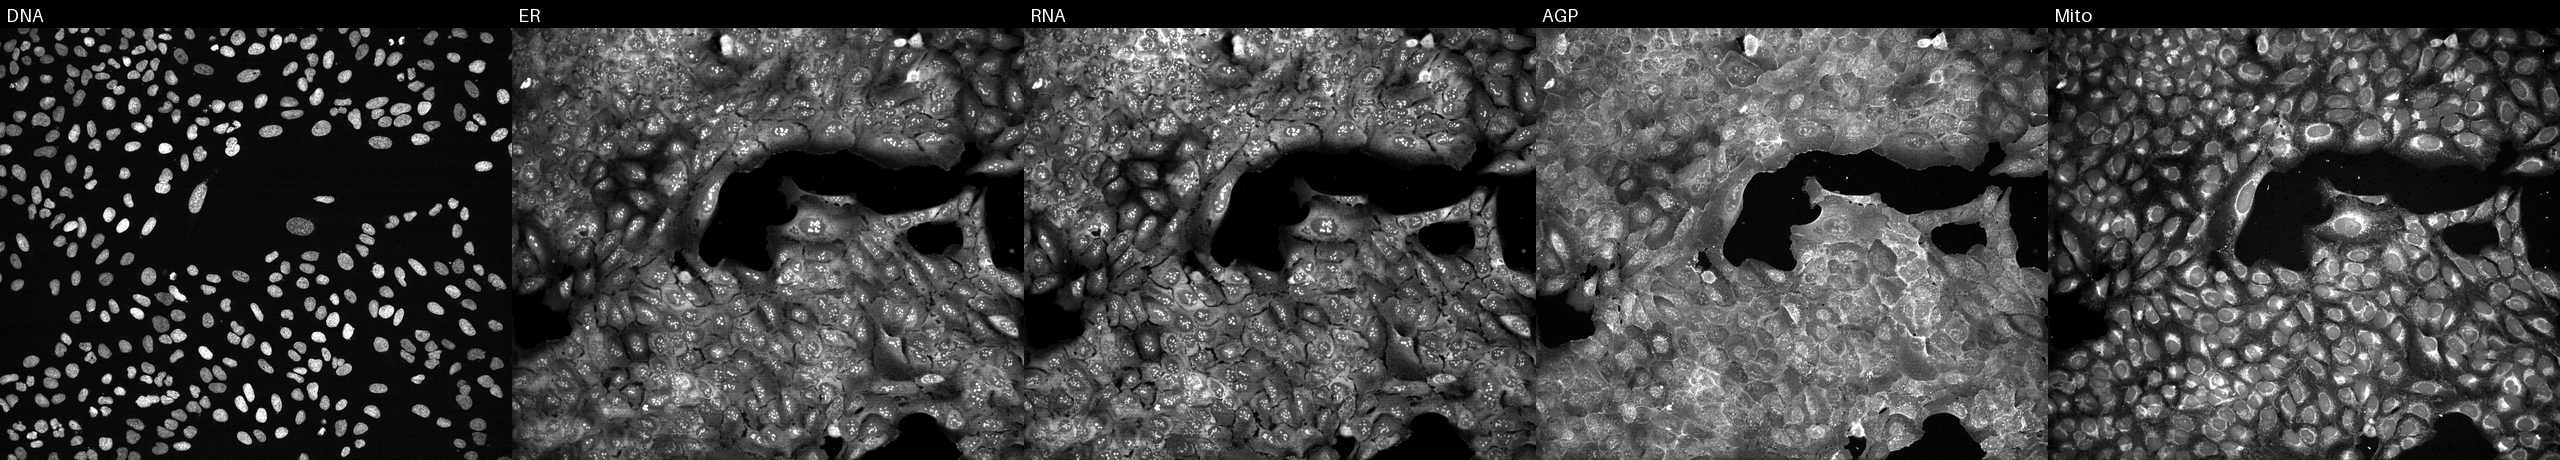
This image strip shows the five Cell Painting channels for a single field of U2OS cells CRISPR-edited to disrupt ABCA8. The five panels, left to right, show DNA, ER, RNA, AGP, and Mito.